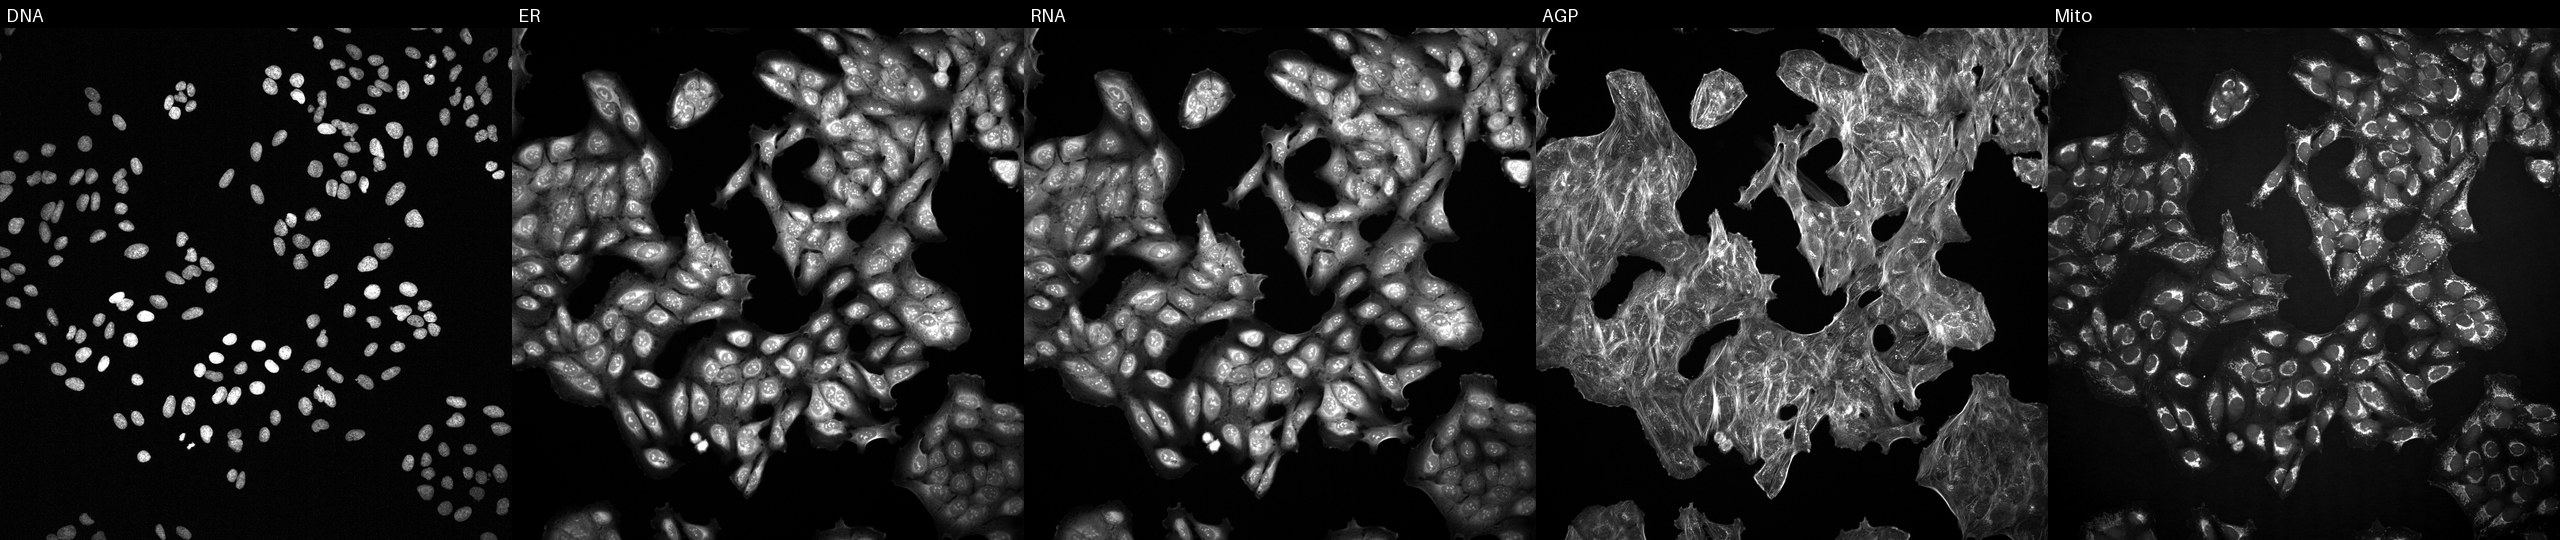
This image strip shows the five Cell Painting channels for a single field of U2OS cells treated with a small-molecule compound (InChIKey QXVFPSNHELNGFZ-UHFFFAOYSA-N) (JUMP id JCP2022_076591). The five panels, left to right, show Hoechst 33342, concanavalin A, SYTO 14, phalloidin and WGA, MitoTracker.